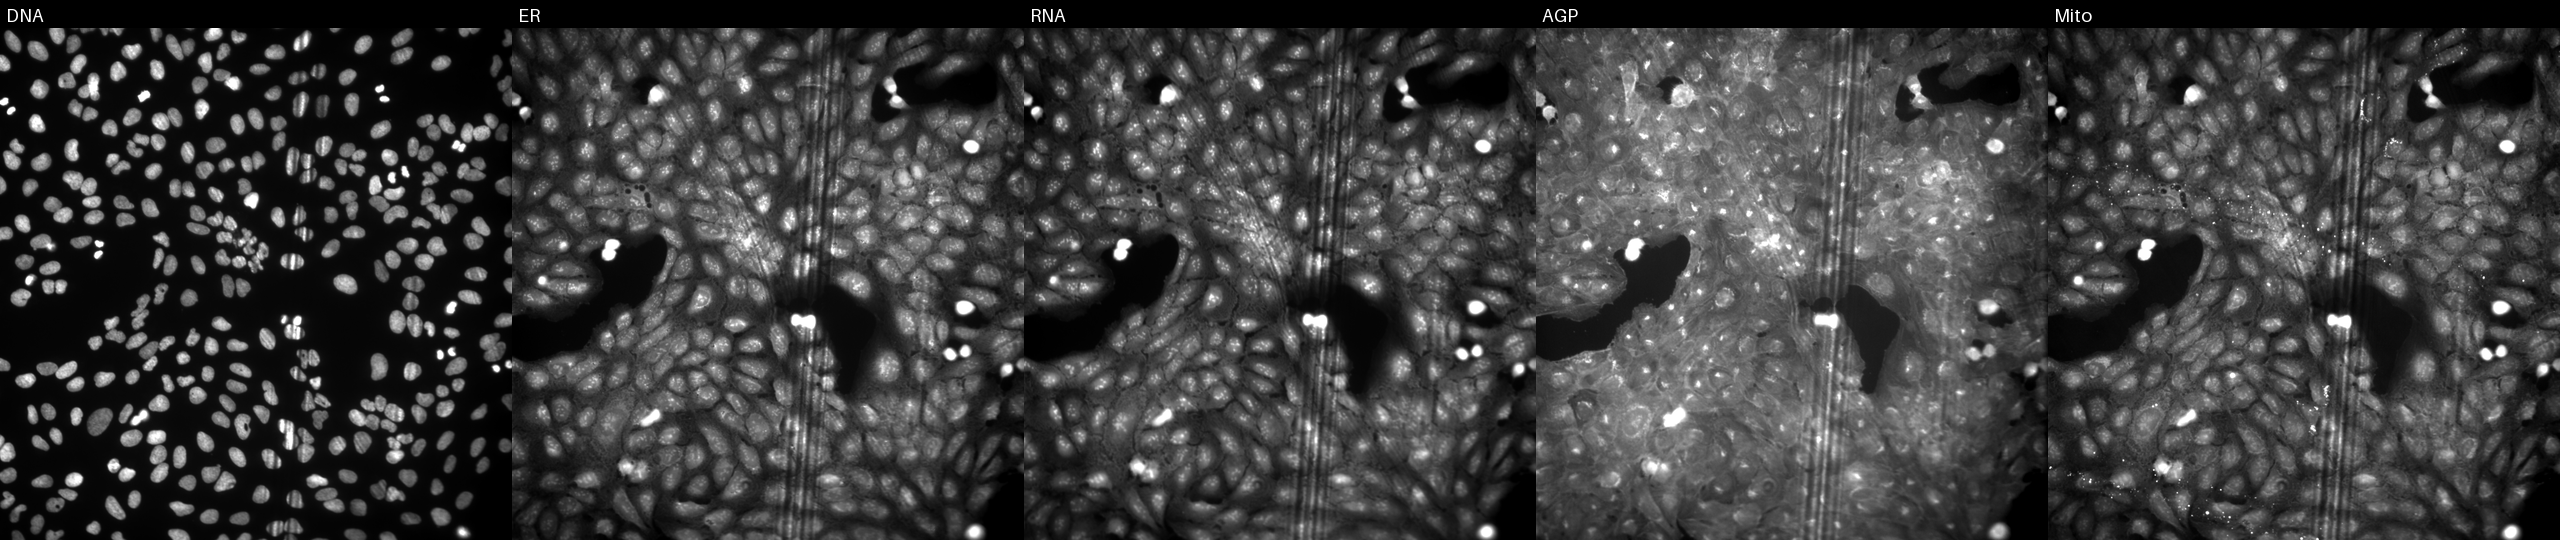
Five-channel Cell Painting image of U2OS cells treated with a small-molecule compound (InChIKey XBTMLTKISVDMIY-UHFFFAOYSA-N) (JUMP id JCP2022_102656). Panels show, left to right, DNA, ER, RNA, AGP, and Mito.